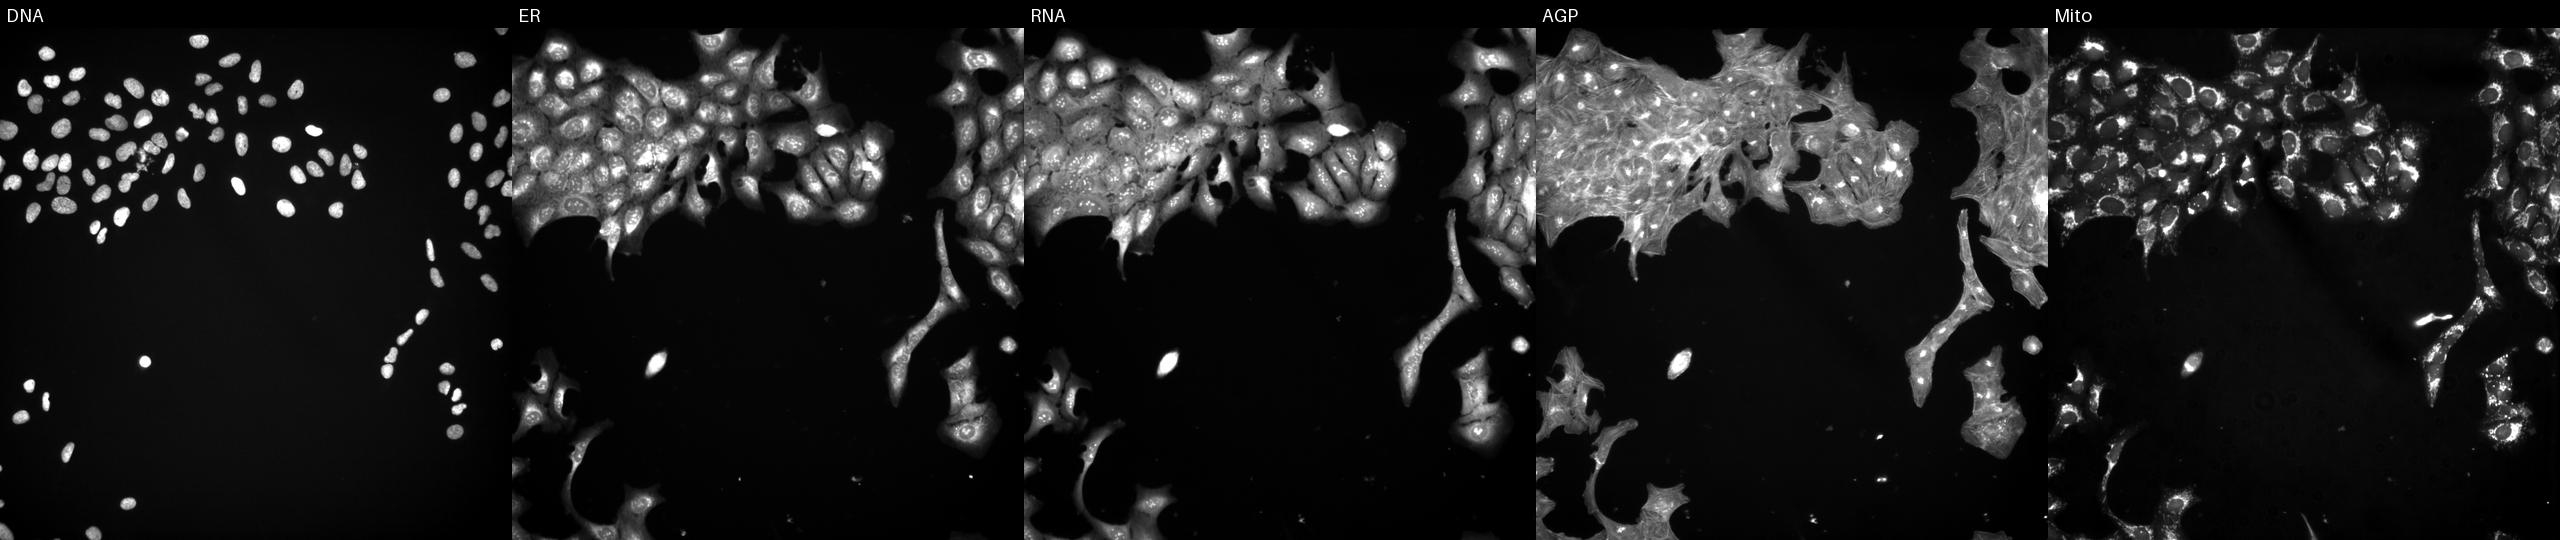
Channels (left→right): DNA (nuclei); ER (endoplasmic reticulum); RNA (nucleoli and cytoplasmic RNA); AGP (actin cytoskeleton, Golgi, and plasma membrane); Mito (mitochondria). U2OS osteosarcoma cells perturbed with a small-molecule compound (InChIKey PKYKNPLSFOKASK-UHFFFAOYSA-N) [SMILES: CCCCc1c(O)n(-c2ccccc2)n(-c2ccccc2)c1=O]. Cell Painting assay, JUMP-CP dataset.